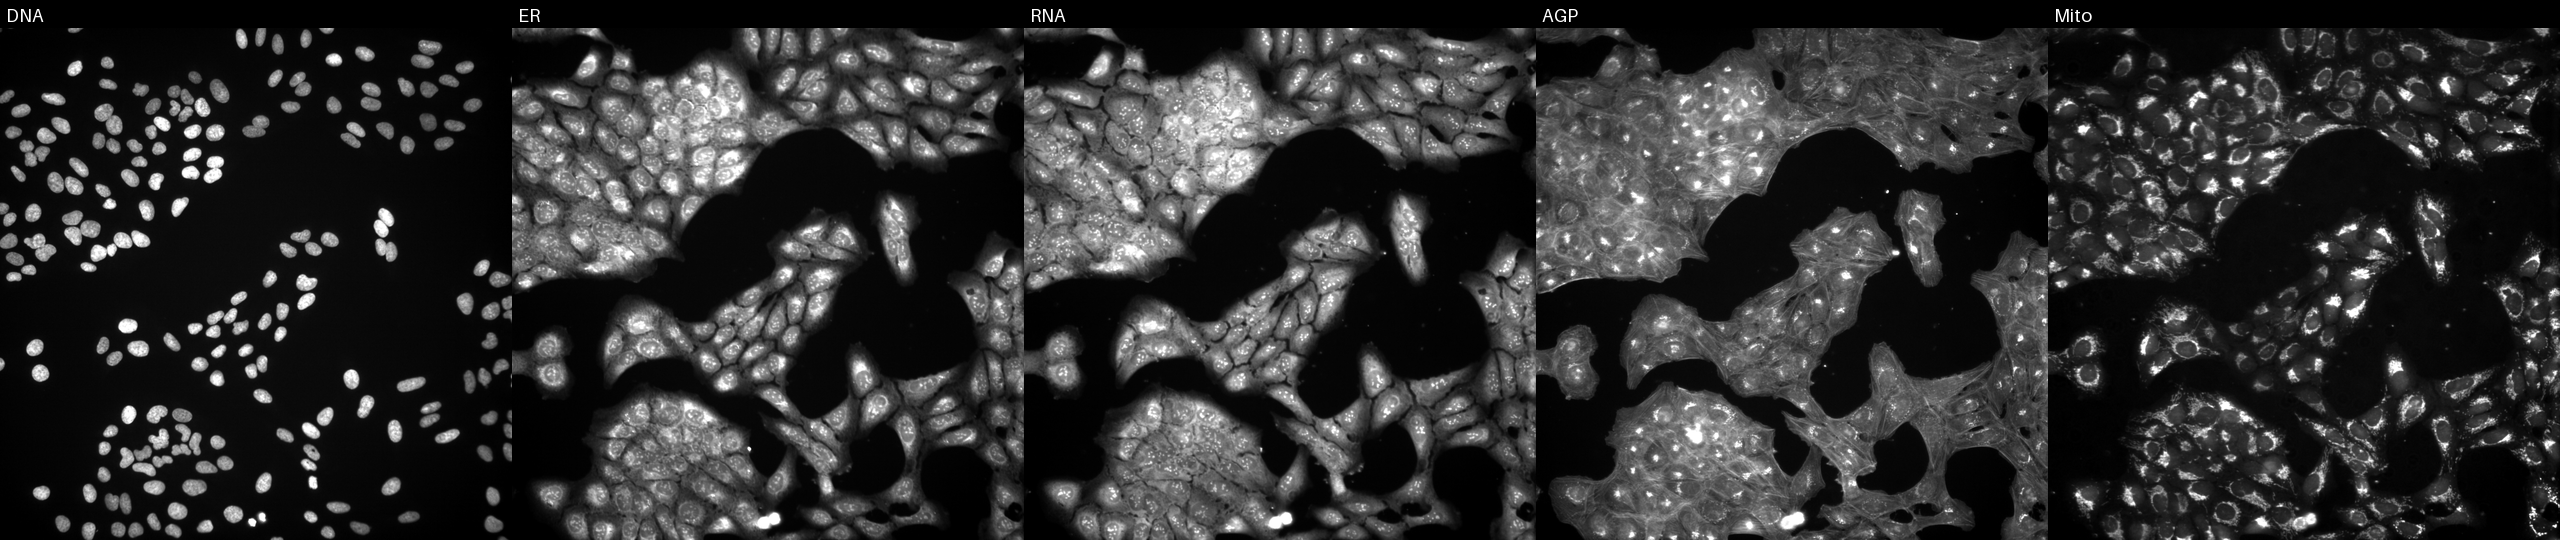
Panels show, left to right, Hoechst 33342, concanavalin A, SYTO 14, phalloidin and WGA, MitoTracker. U2OS osteosarcoma cells exposed to a small-molecule compound (InChIKey JPGQOUSTVILISH-UHFFFAOYSA-N). Cell Painting assay, JUMP-CP dataset. Source 3, plate JCPQC052, well G08.